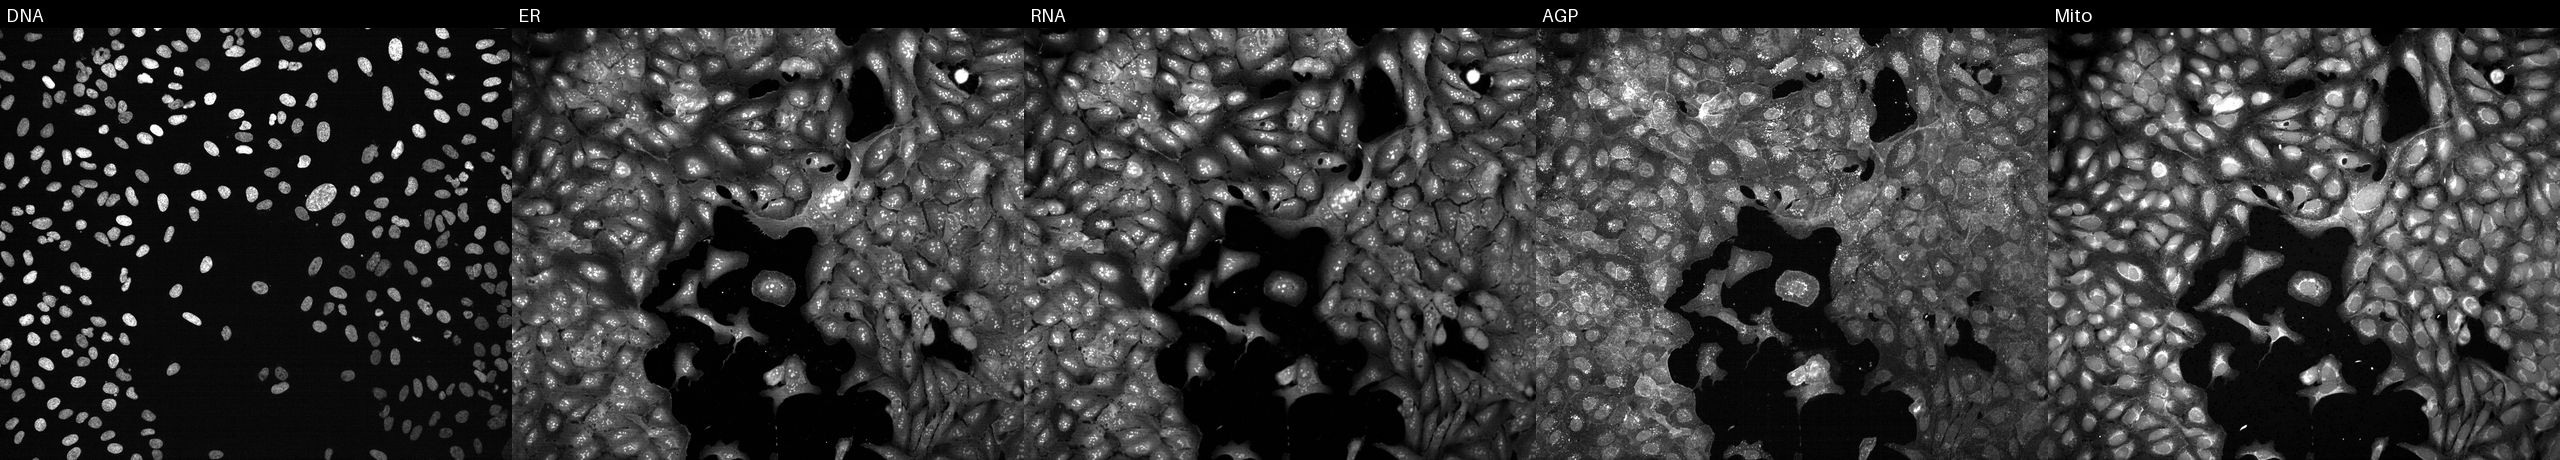
Five-channel Cell Painting image of U2OS cells following CRISPR knockout of OLR1 (JUMP id JCP2022_804790). Channels (left→right): DNA, ER, RNA, AGP, and Mito.